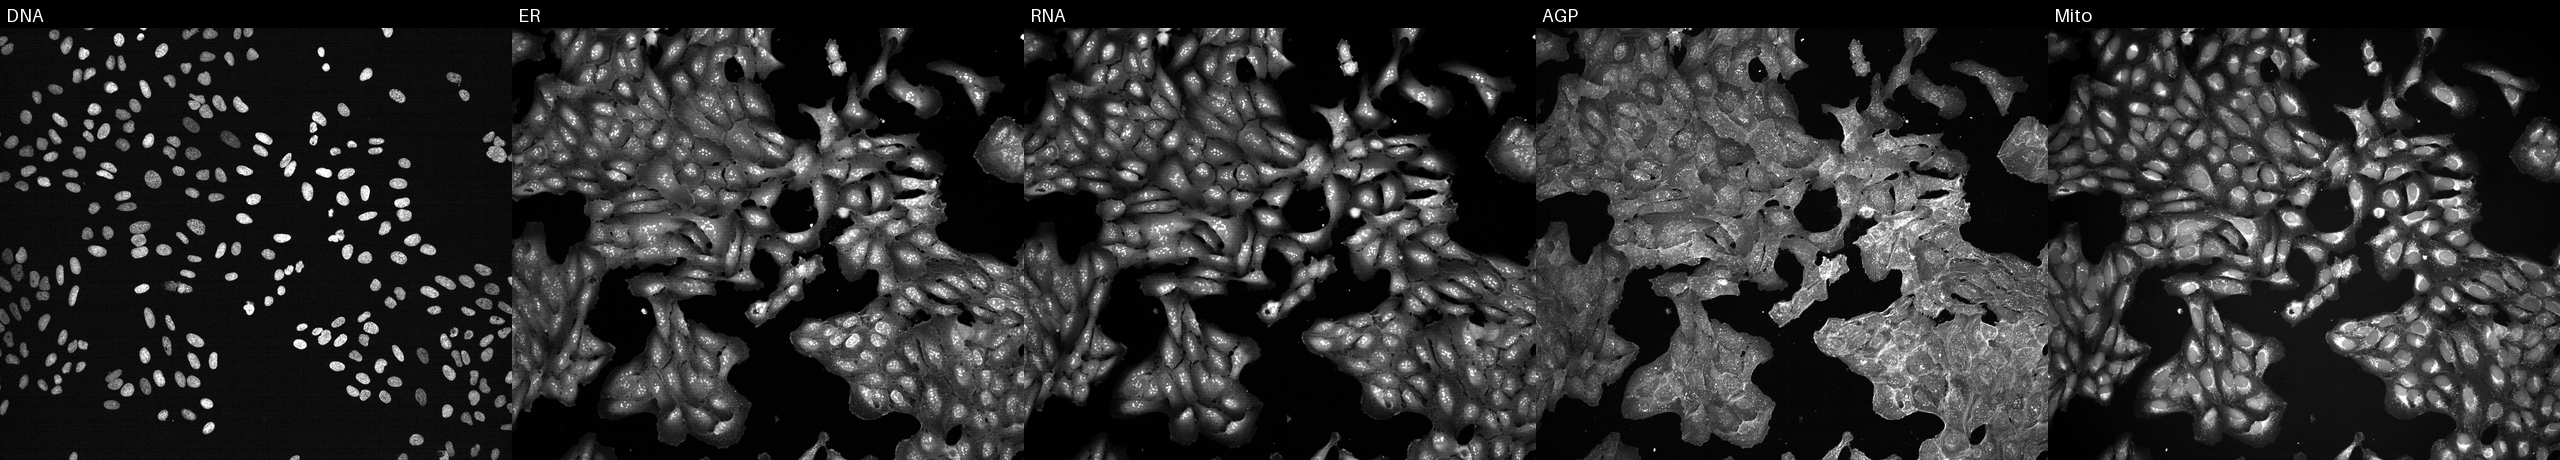
Five-channel Cell Painting image of U2OS cells treated with a small-molecule compound (JUMP id JCP2022_079715). The five panels, left to right, show DNA, ER, RNA, AGP, and Mito.